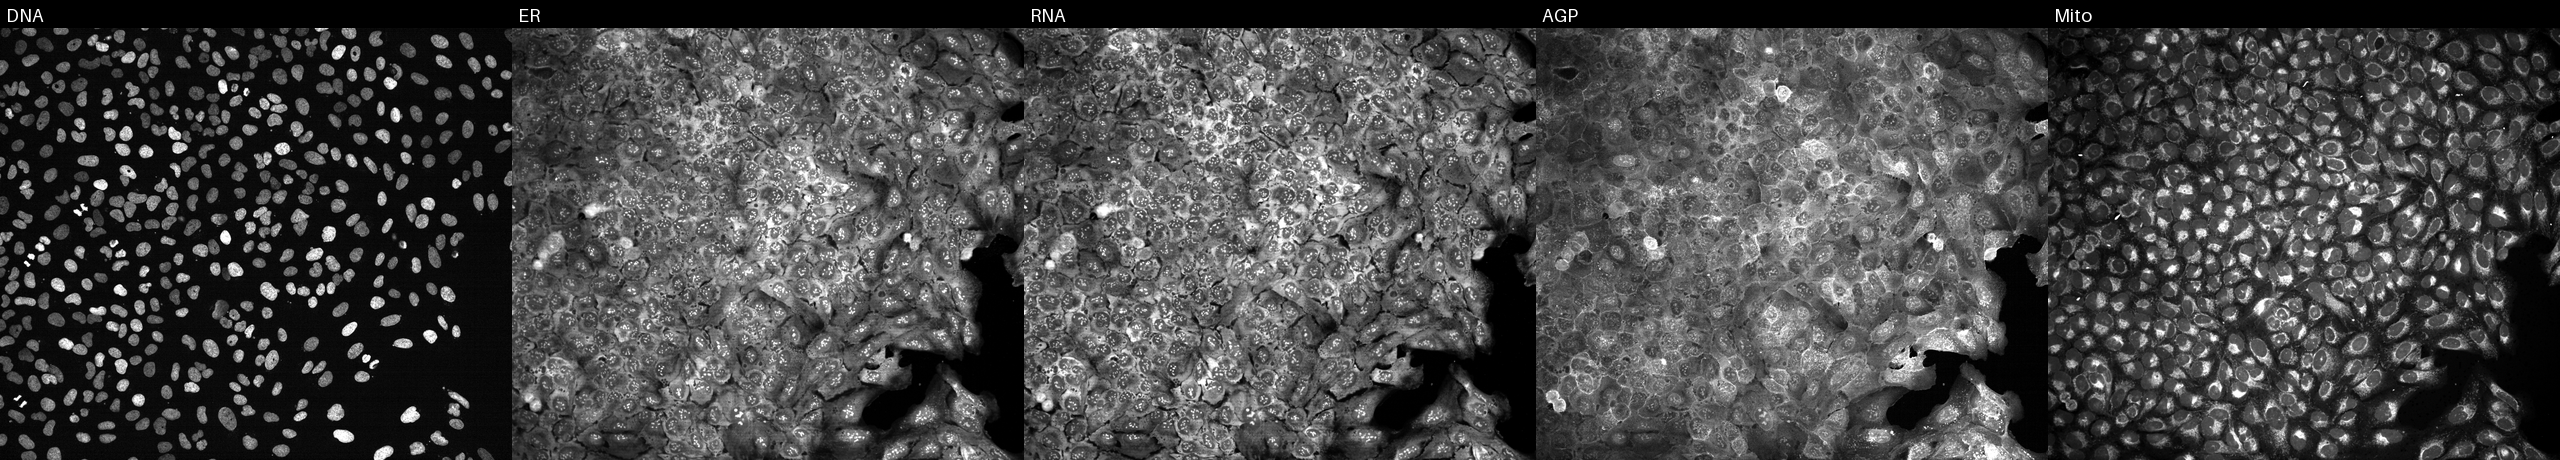
U2OS cells, Cell Painting assay, CRISPR-edited to disrupt LARS2. Panels show, left to right, Hoechst 33342, concanavalin A, SYTO 14, phalloidin and WGA, MitoTracker. Each panel is percentile-stretched 16-bit fluorescence.